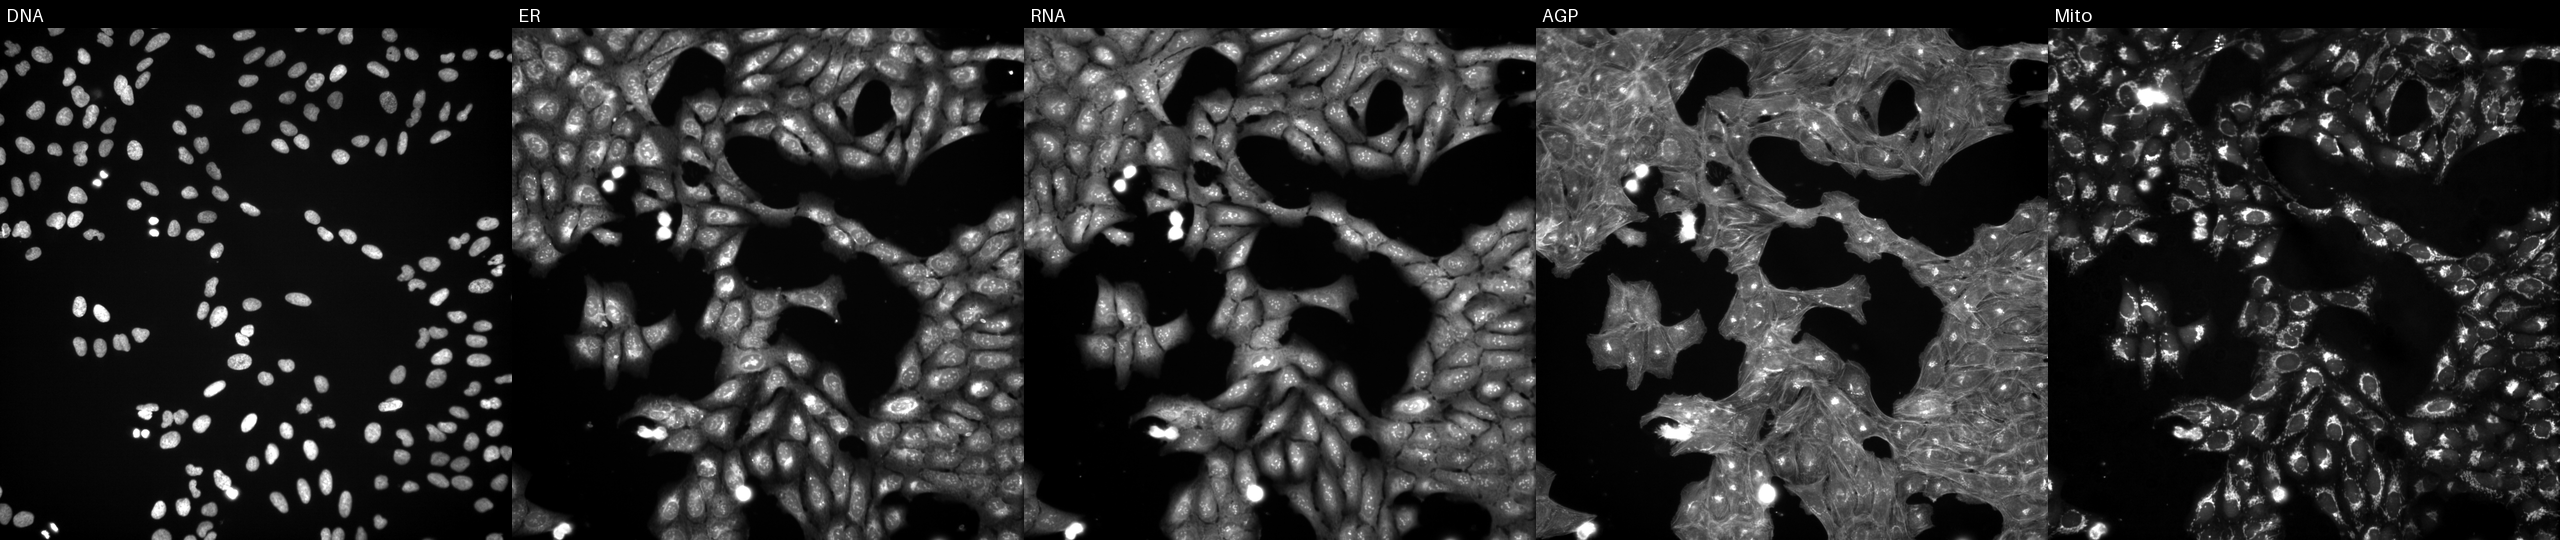
U2OS cells, Cell Painting assay, perturbed with a small-molecule compound (InChIKey HGVDHZBSSITLCT-UHFFFAOYSA-N). Panels show, left to right, DNA, ER, RNA, AGP, and Mito. Each panel is percentile-stretched 16-bit fluorescence.